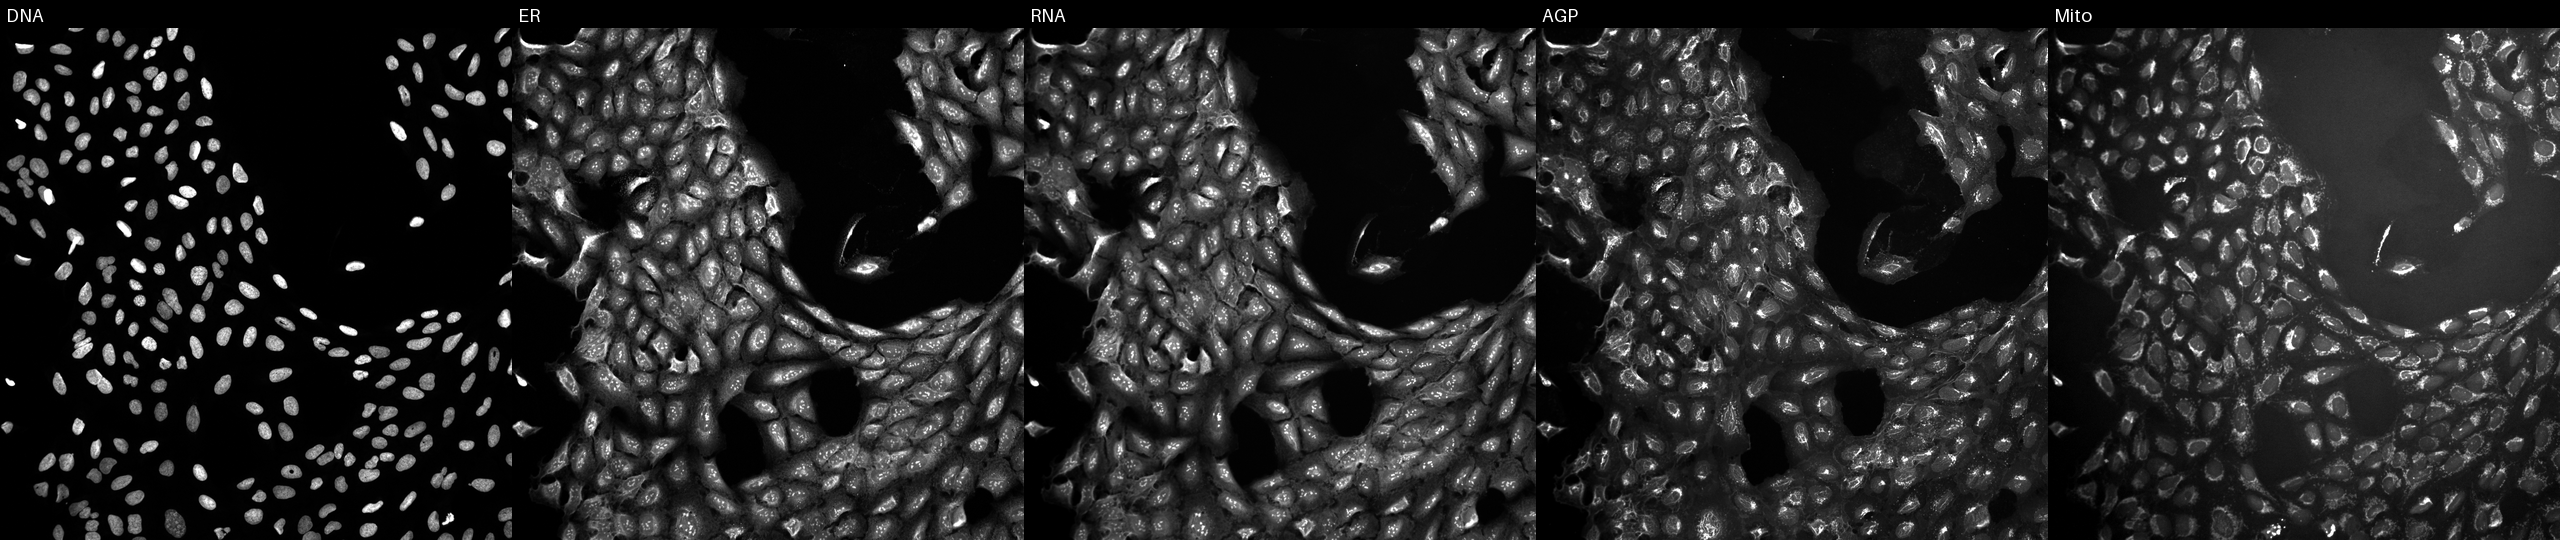
High-content fluorescence microscopy (Cell Painting). Cell line: U2OS. Perturbation: treated with a small-molecule compound (InChIKey RRGUKTPIGVIEKM-UHFFFAOYSA-N) (JUMP id JCP2022_080224). From left to right: Hoechst 33342, concanavalin A, SYTO 14, phalloidin and WGA, MitoTracker.